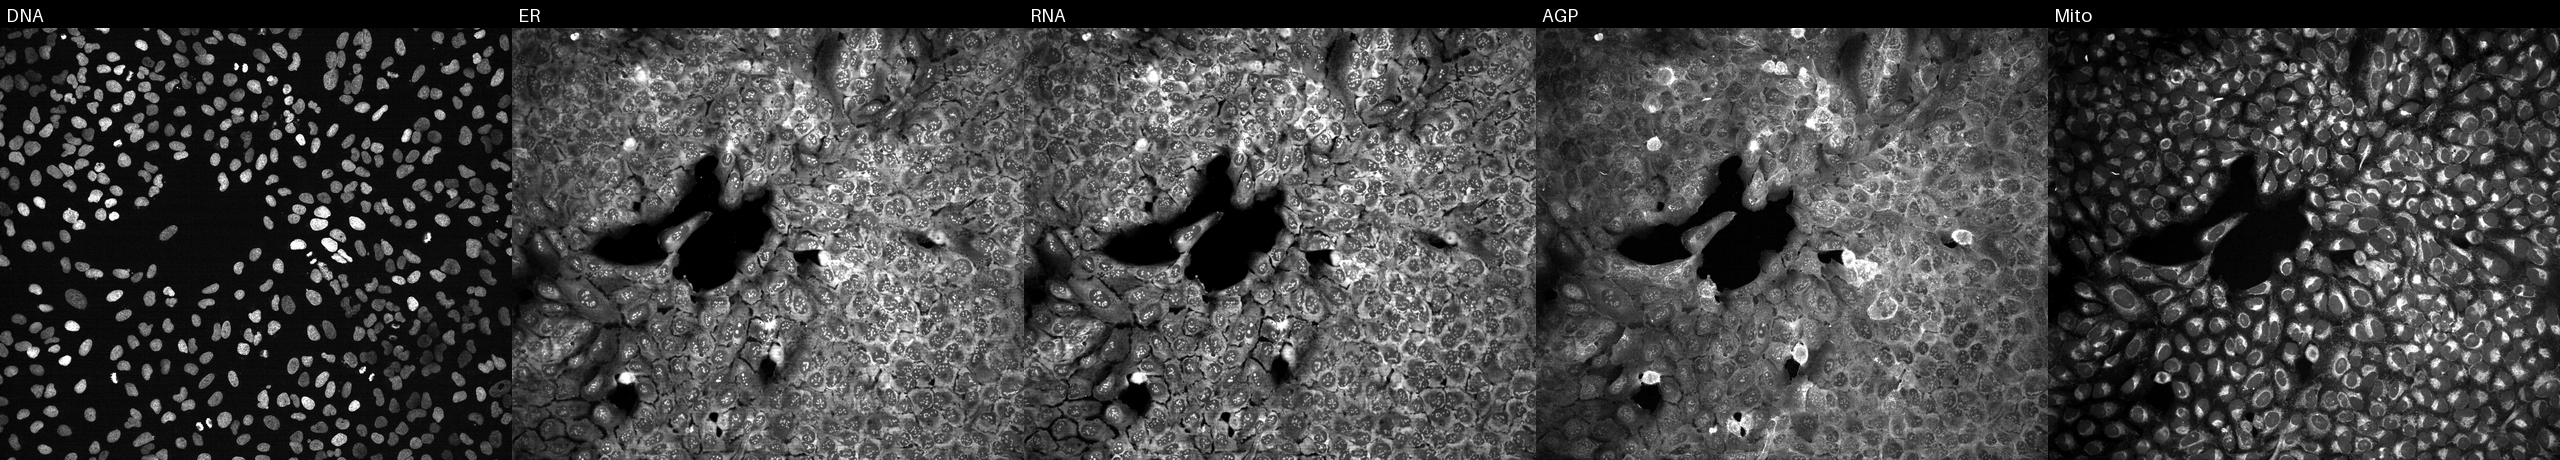
High-content fluorescence microscopy (Cell Painting). Cell line: U2OS. Perturbation: CRISPR-edited to disrupt IL17RA. From left to right: DNA (nuclei); ER (endoplasmic reticulum); RNA (nucleoli and cytoplasmic RNA); AGP (actin cytoskeleton, Golgi, and plasma membrane); Mito (mitochondria).